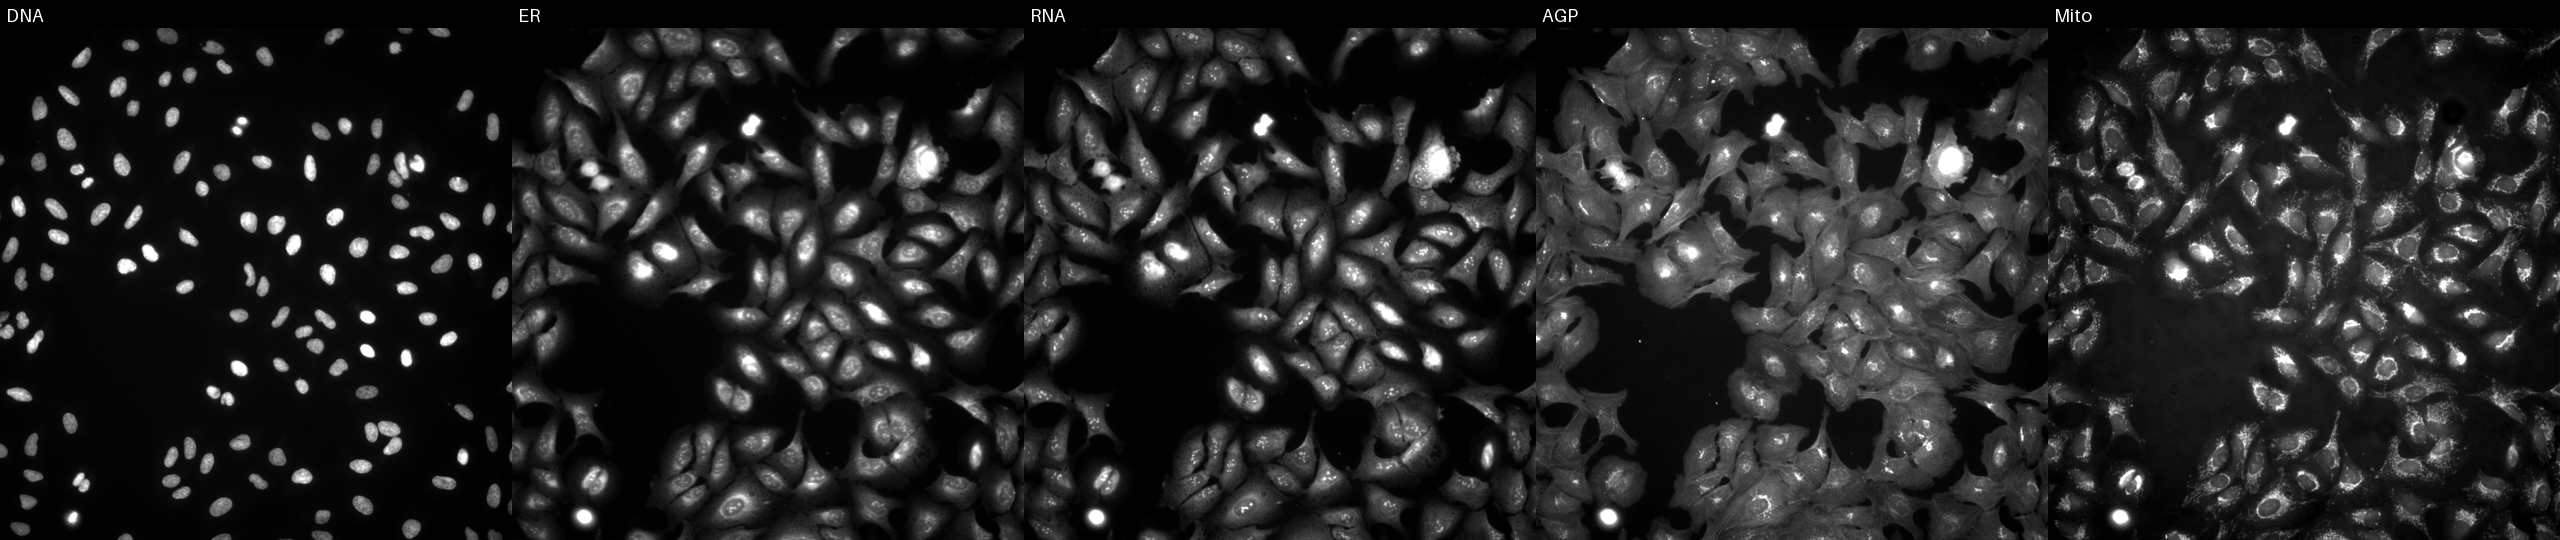
High-content fluorescence microscopy (Cell Painting). Cell line: U2OS. Perturbation: transduced with an ORF construct for GABARAPL1 (JUMP id JCP2022_902659). Panels show, left to right, DNA, ER, RNA, AGP, and Mito.